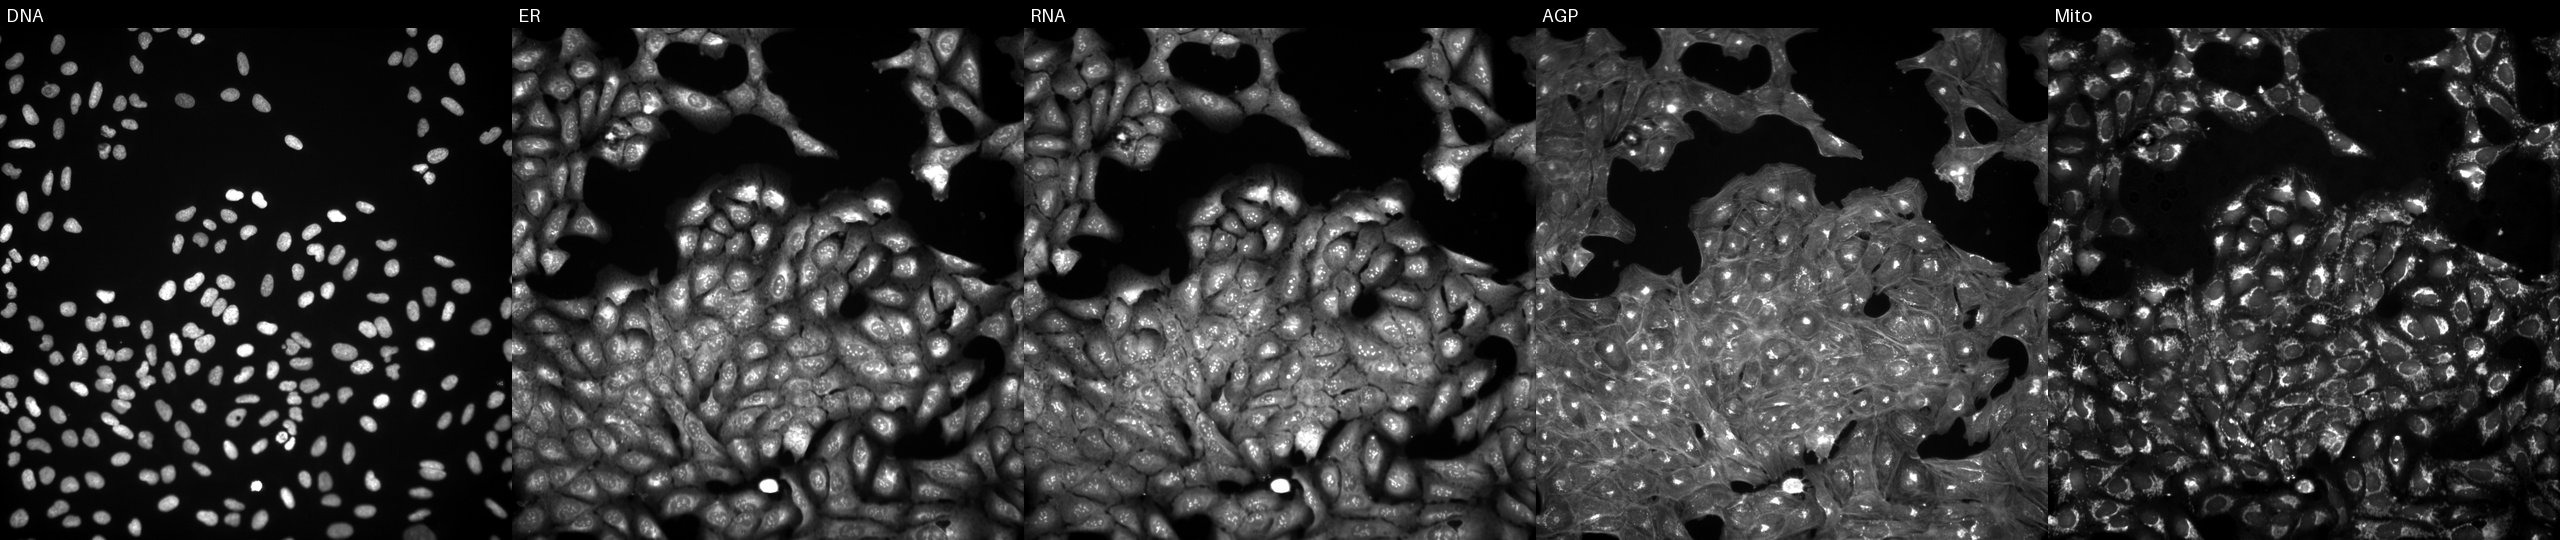
Panels show, left to right, Hoechst 33342, concanavalin A, SYTO 14, phalloidin and WGA, MitoTracker. U2OS osteosarcoma cells treated with a small-molecule compound (InChIKey UPWGQKDVAURUGE-UHFFFAOYSA-N). Cell Painting assay, JUMP-CP dataset. Source 3, plate JCPQC052, well P14.